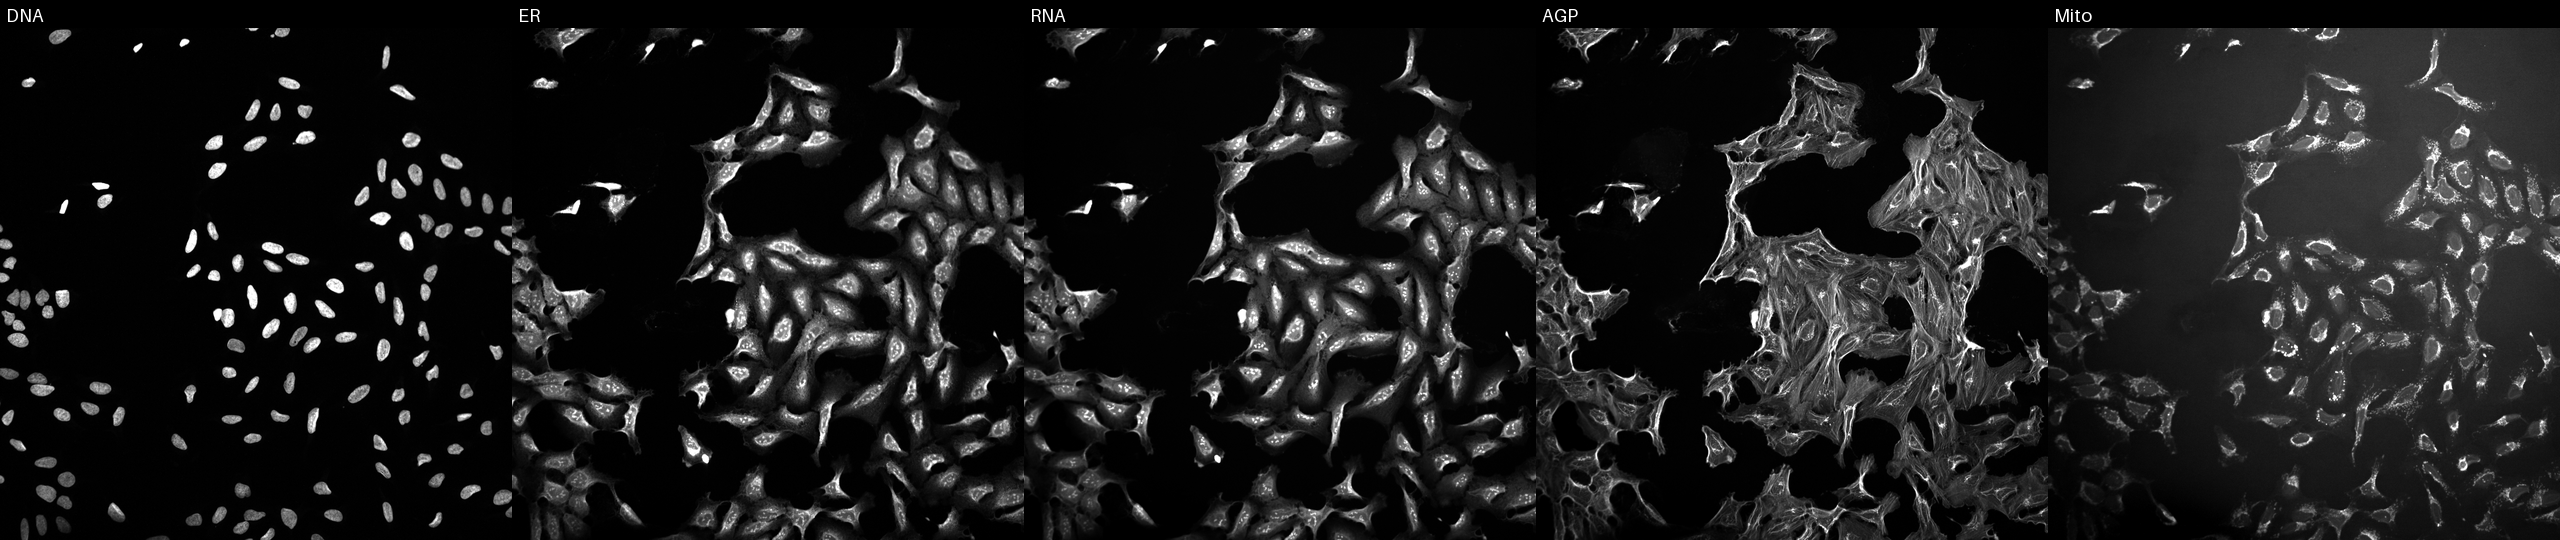
This image strip shows the five Cell Painting channels for a single field of U2OS cells exposed to a small-molecule compound [SMILES: N=c1cc[nH]cc1] (JUMP id JCP2022_061437). Panels show, left to right, Hoechst 33342, concanavalin A, SYTO 14, phalloidin and WGA, MitoTracker. Source 10, plate Dest210726-160150, well B18.